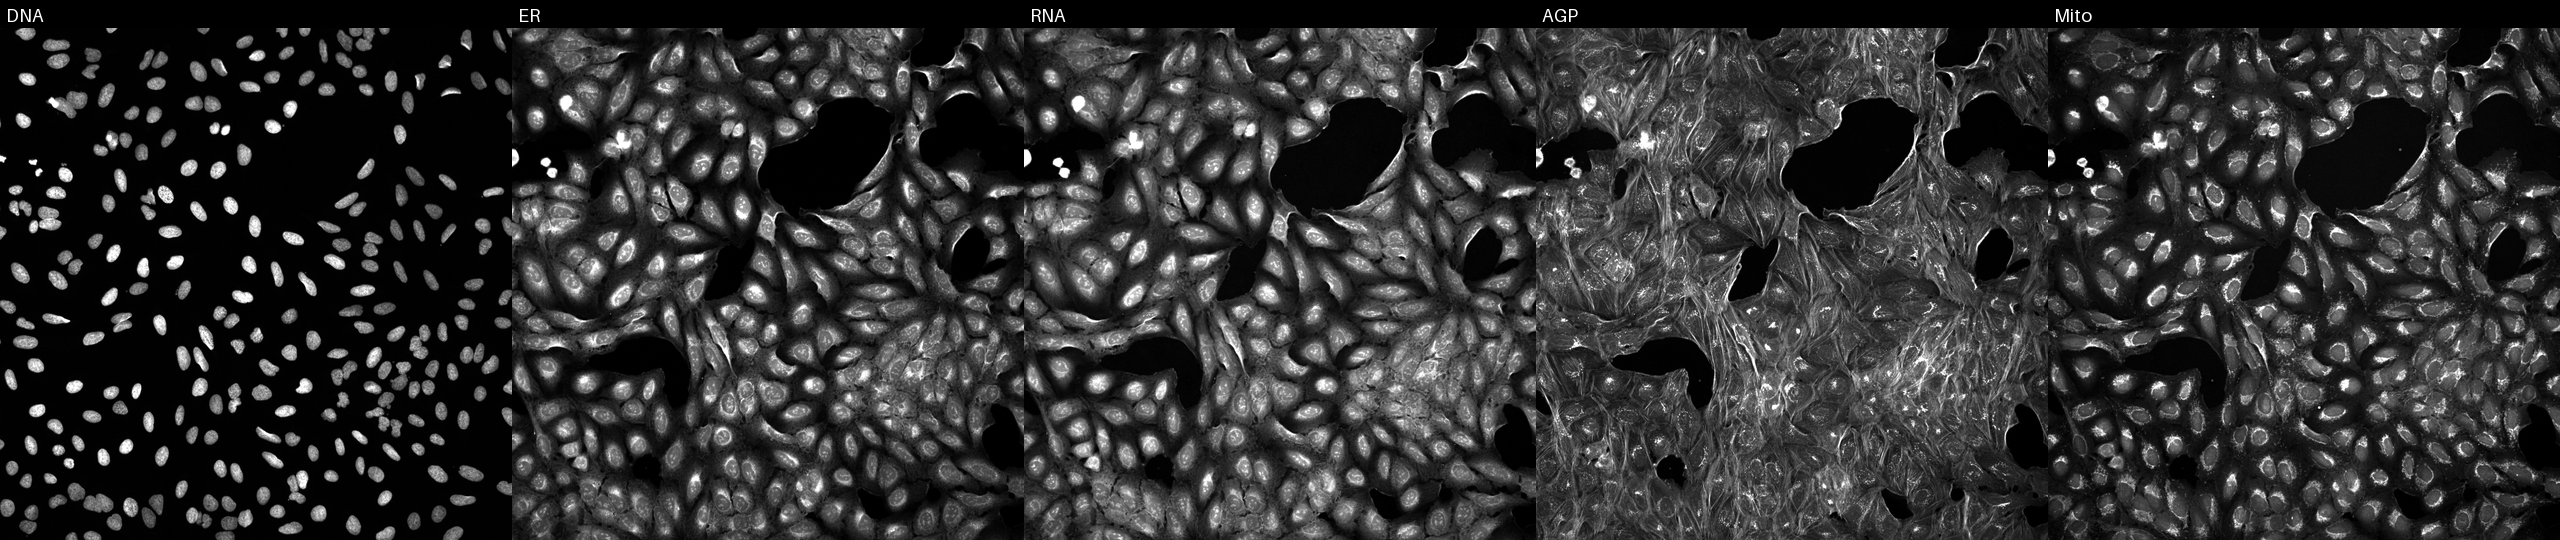
This image strip shows the five Cell Painting channels for a single field of U2OS cells exposed to DMSO alone as a negative control (JUMP id JCP2022_033924). The five panels, left to right, show Hoechst 33342, concanavalin A, SYTO 14, phalloidin and WGA, MitoTracker. Source 5, plate ACPJUM032, well J12.